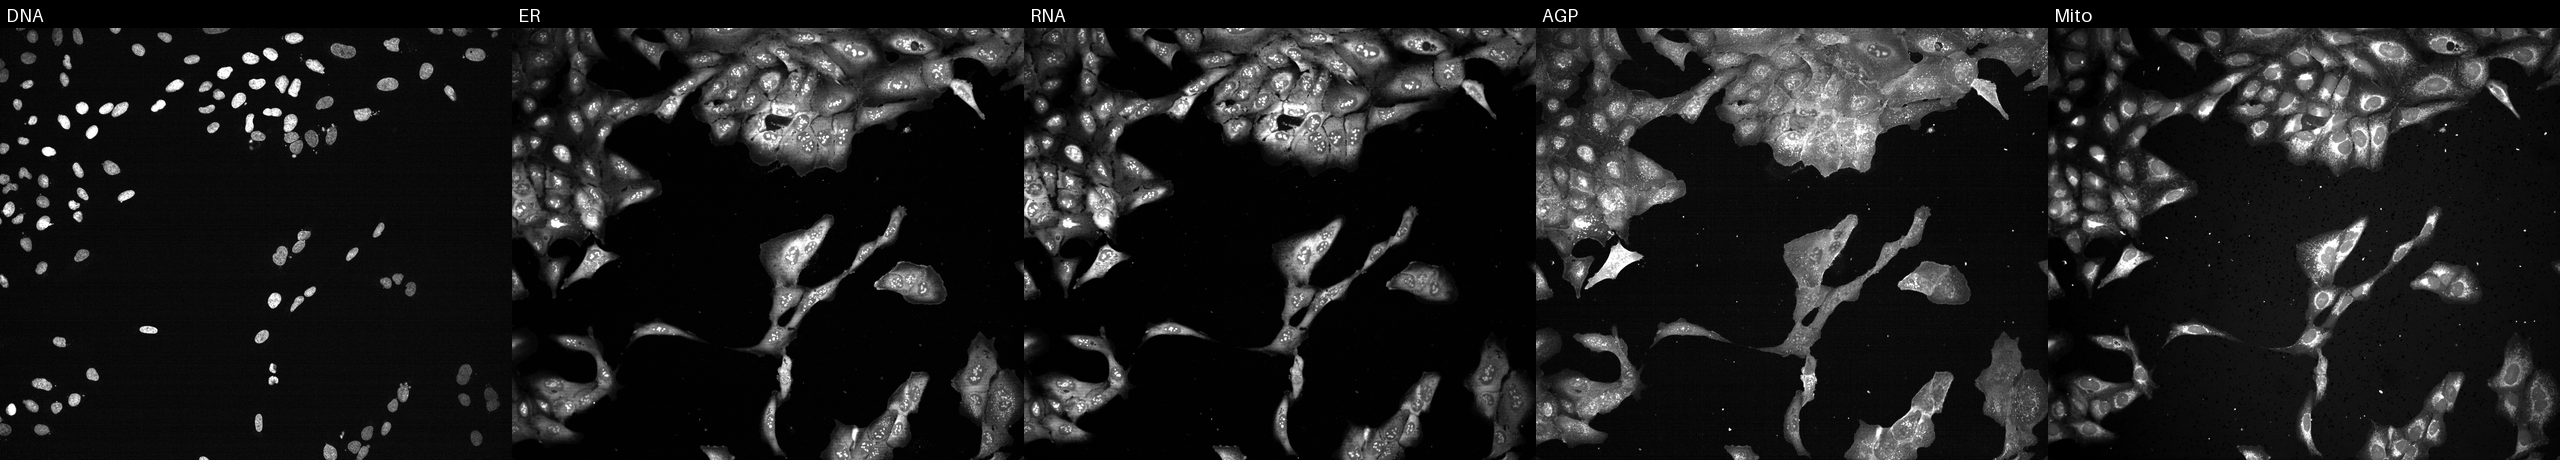
From left to right: Hoechst 33342, concanavalin A, SYTO 14, phalloidin and WGA, MitoTracker. U2OS osteosarcoma cells CRISPR-edited to disrupt KLRG1. Cell Painting assay, JUMP-CP dataset.